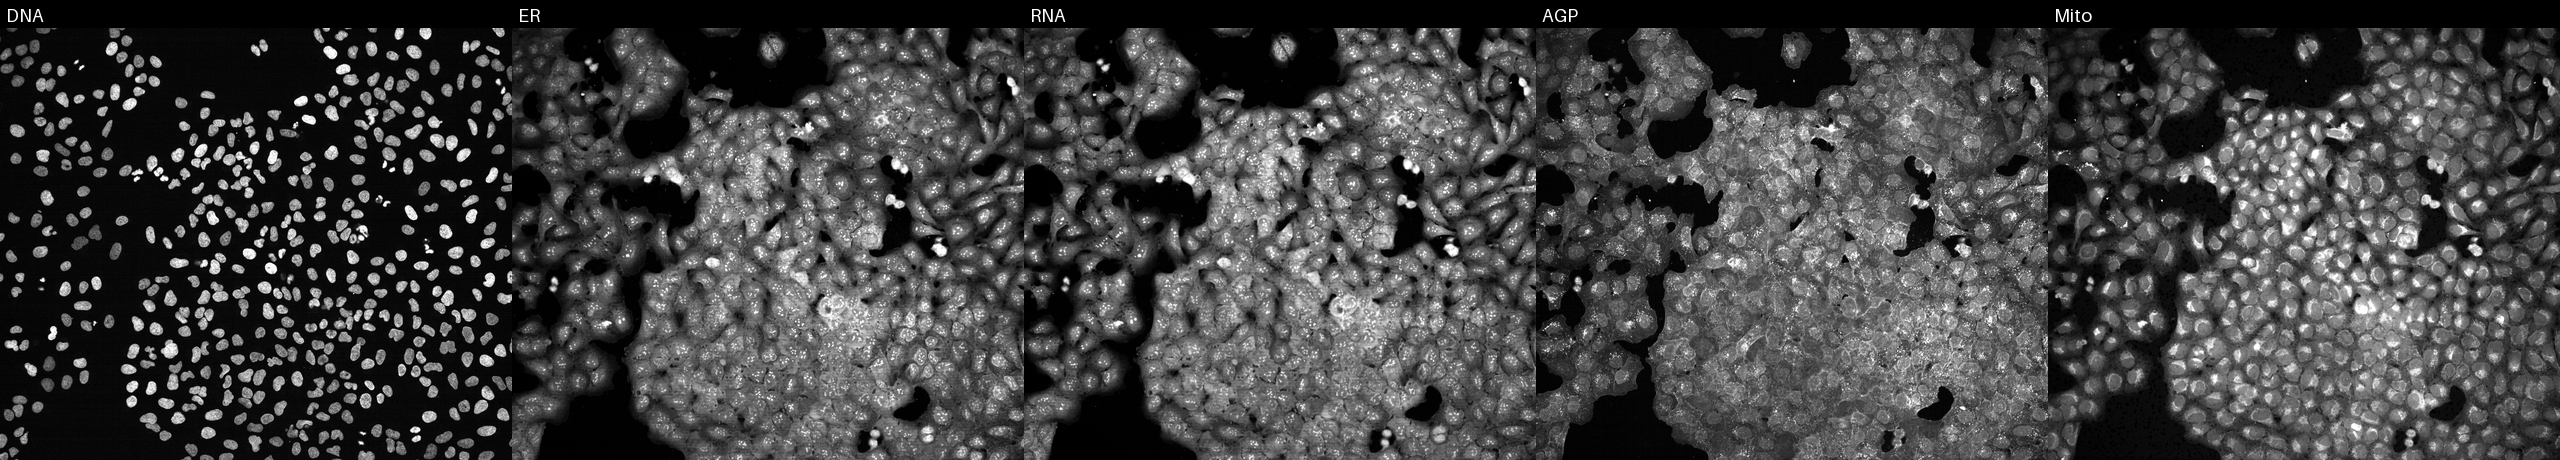
Panels show, left to right, DNA (nuclei); ER (endoplasmic reticulum); RNA (nucleoli and cytoplasmic RNA); AGP (actin cytoskeleton, Golgi, and plasma membrane); Mito (mitochondria). U2OS osteosarcoma cells treated with NVS-PAK1-1 (positive-control compound) (JUMP id JCP2022_064022). Cell Painting assay, JUMP-CP dataset.